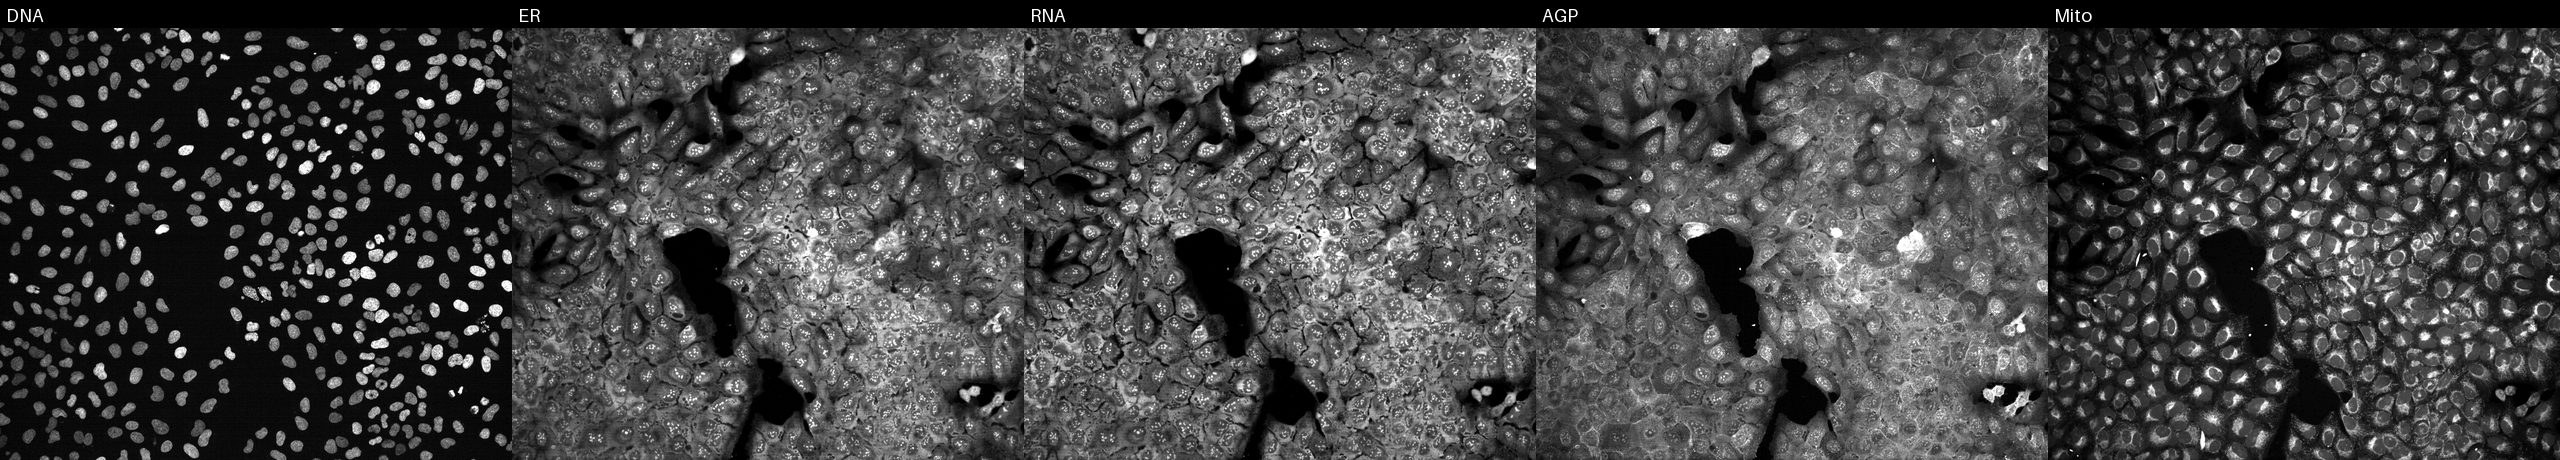
JUMP Cell Painting — CRISPR plate. U2OS cells CRISPR-edited to disrupt TXNDC8 (JUMP id JCP2022_807421). Channels (left→right): DNA (nuclei); ER (endoplasmic reticulum); RNA (nucleoli and cytoplasmic RNA); AGP (actin cytoskeleton, Golgi, and plasma membrane); Mito (mitochondria).